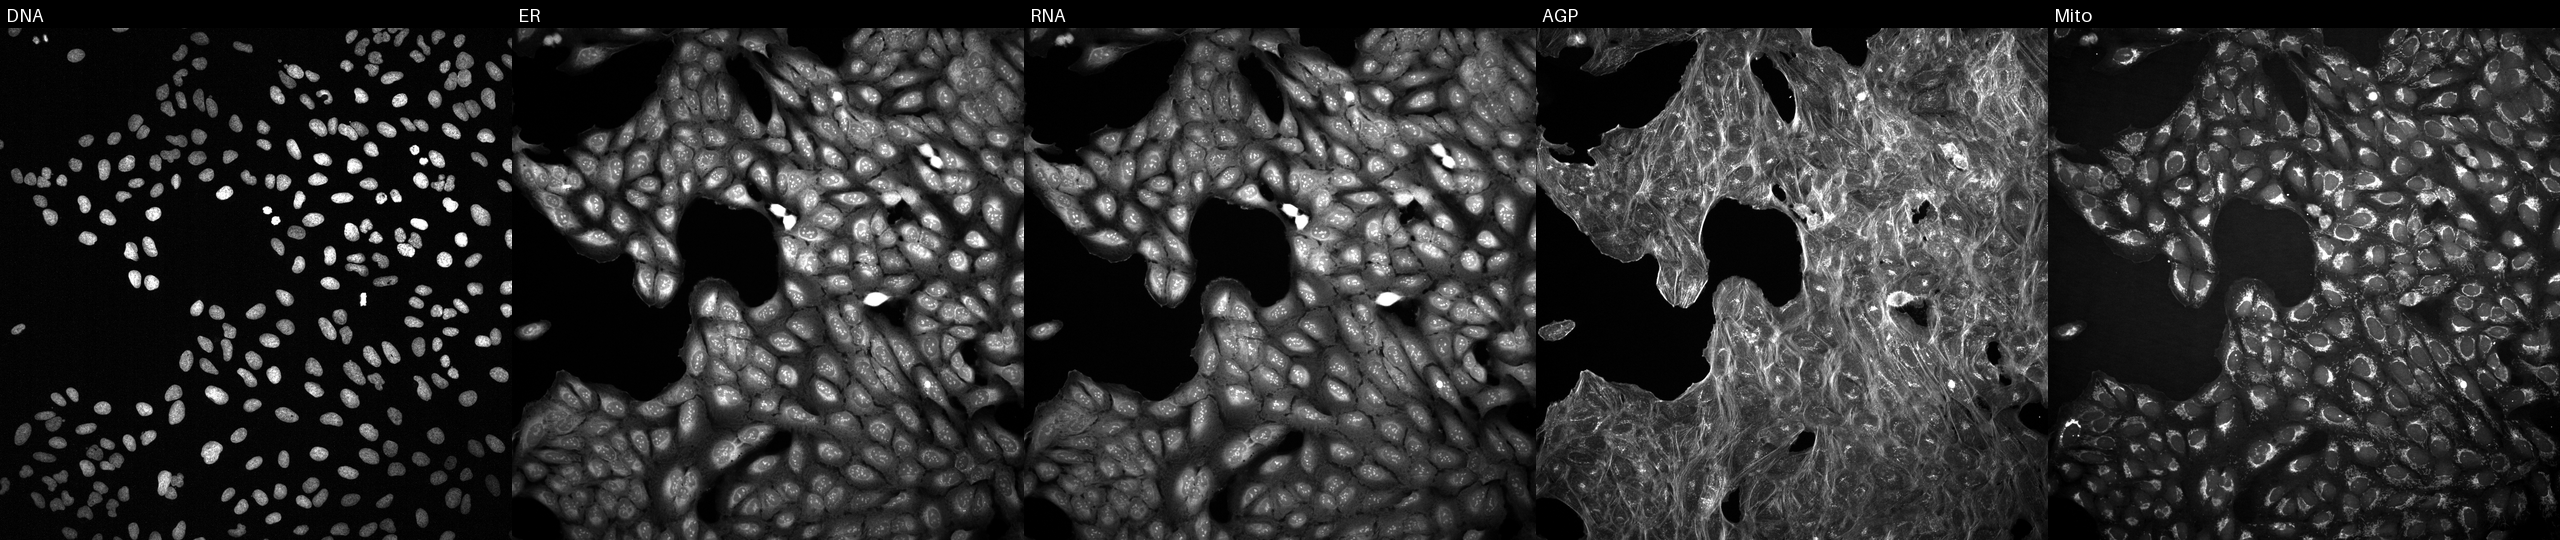
JUMP Cell Painting — TARGET2 plate. U2OS cells treated with a small-molecule compound. The five panels, left to right, show DNA (nuclei); ER (endoplasmic reticulum); RNA (nucleoli and cytoplasmic RNA); AGP (actin cytoskeleton, Golgi, and plasma membrane); Mito (mitochondria).